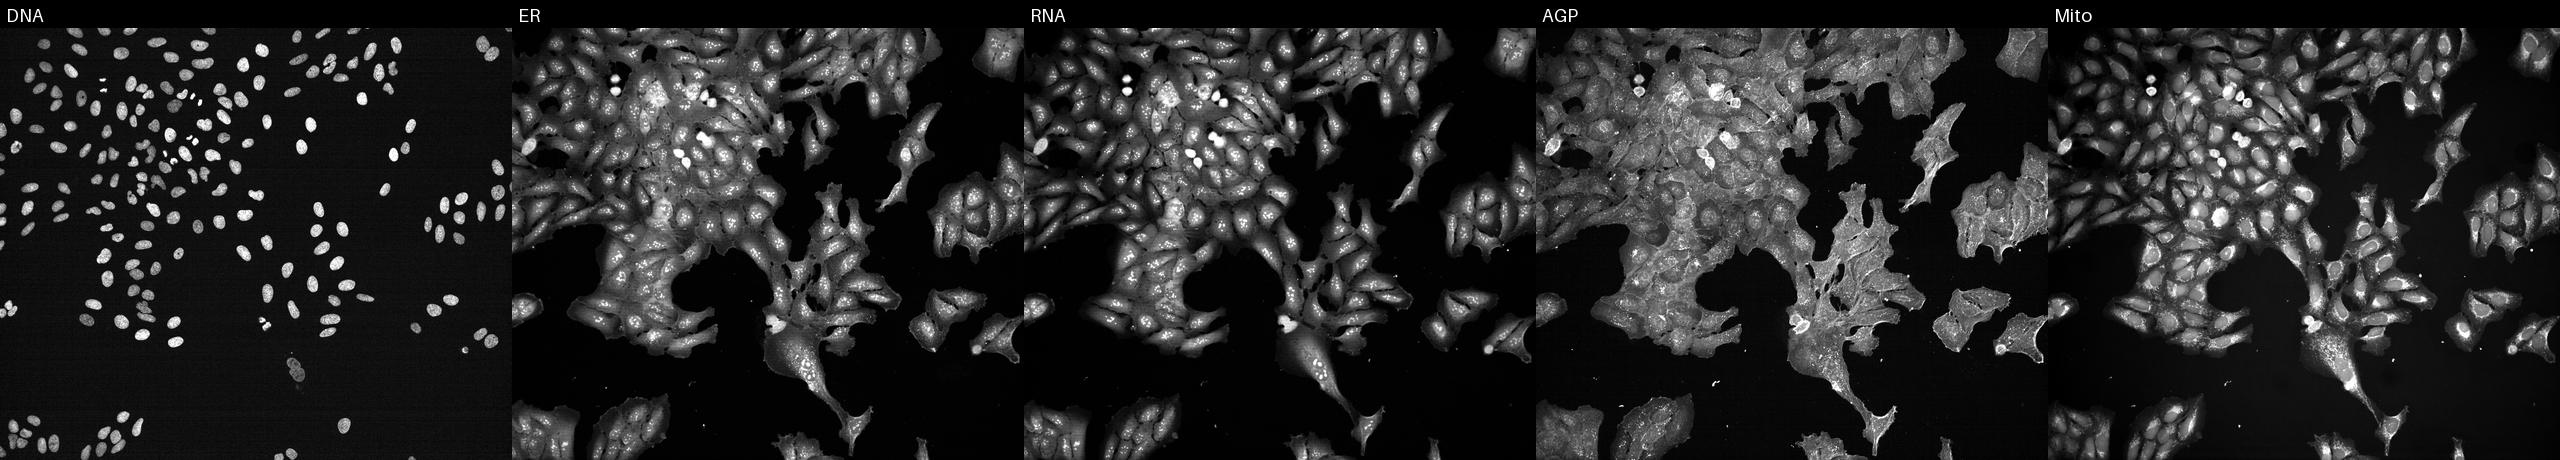
This image strip shows the five Cell Painting channels for a single field of U2OS cells treated with DMSO vehicle only (negative control). From left to right: DNA, ER, RNA, AGP, and Mito. Source 7, plate CP2-SC1-25, well F21.